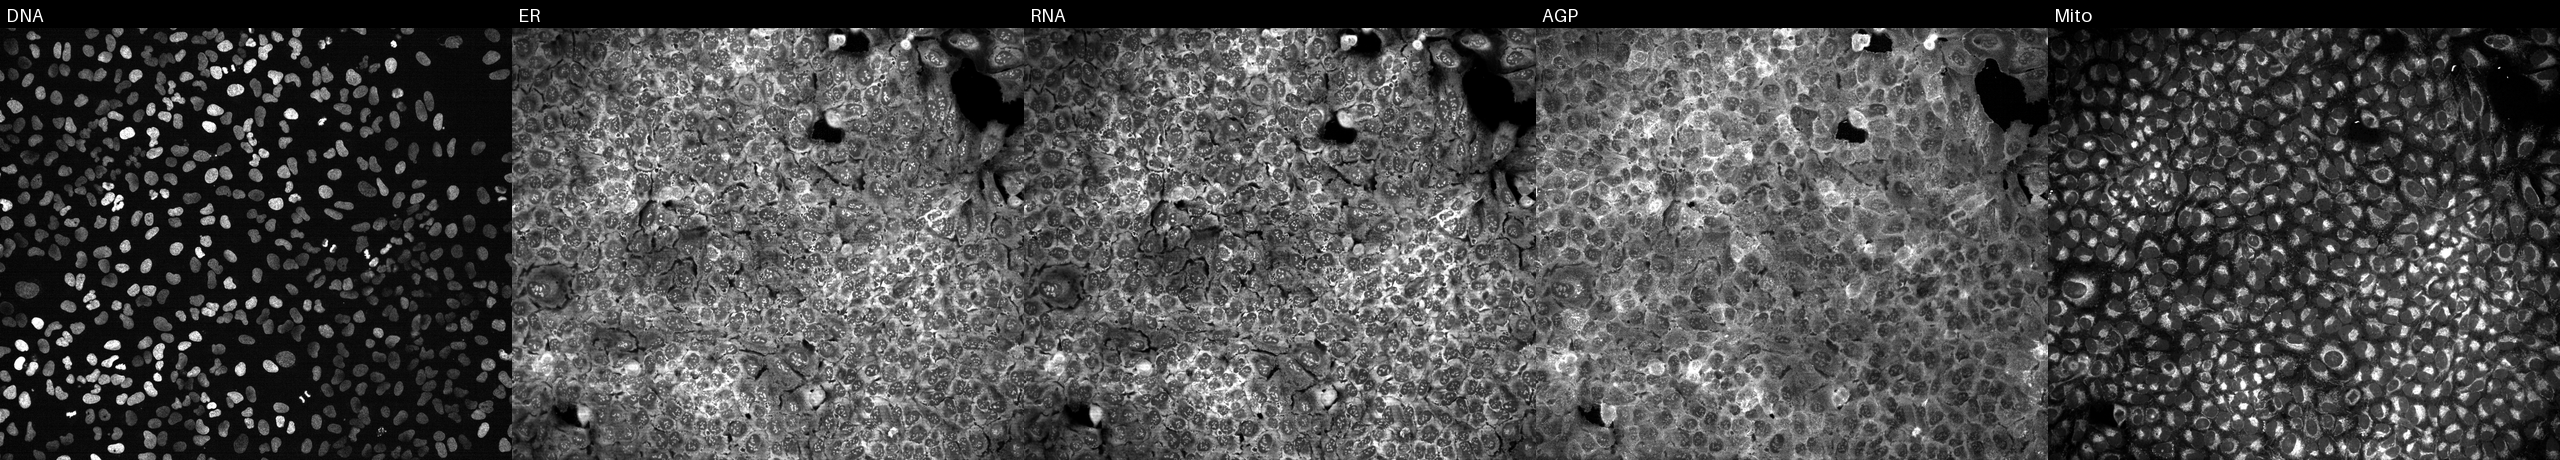
High-content fluorescence microscopy (Cell Painting). Cell line: U2OS. Perturbation: with LCN12 knocked out by CRISPR. Panels show, left to right, Hoechst 33342, concanavalin A, SYTO 14, phalloidin and WGA, MitoTracker. Source 13, plate CP-CC9-R3-01, well C17.